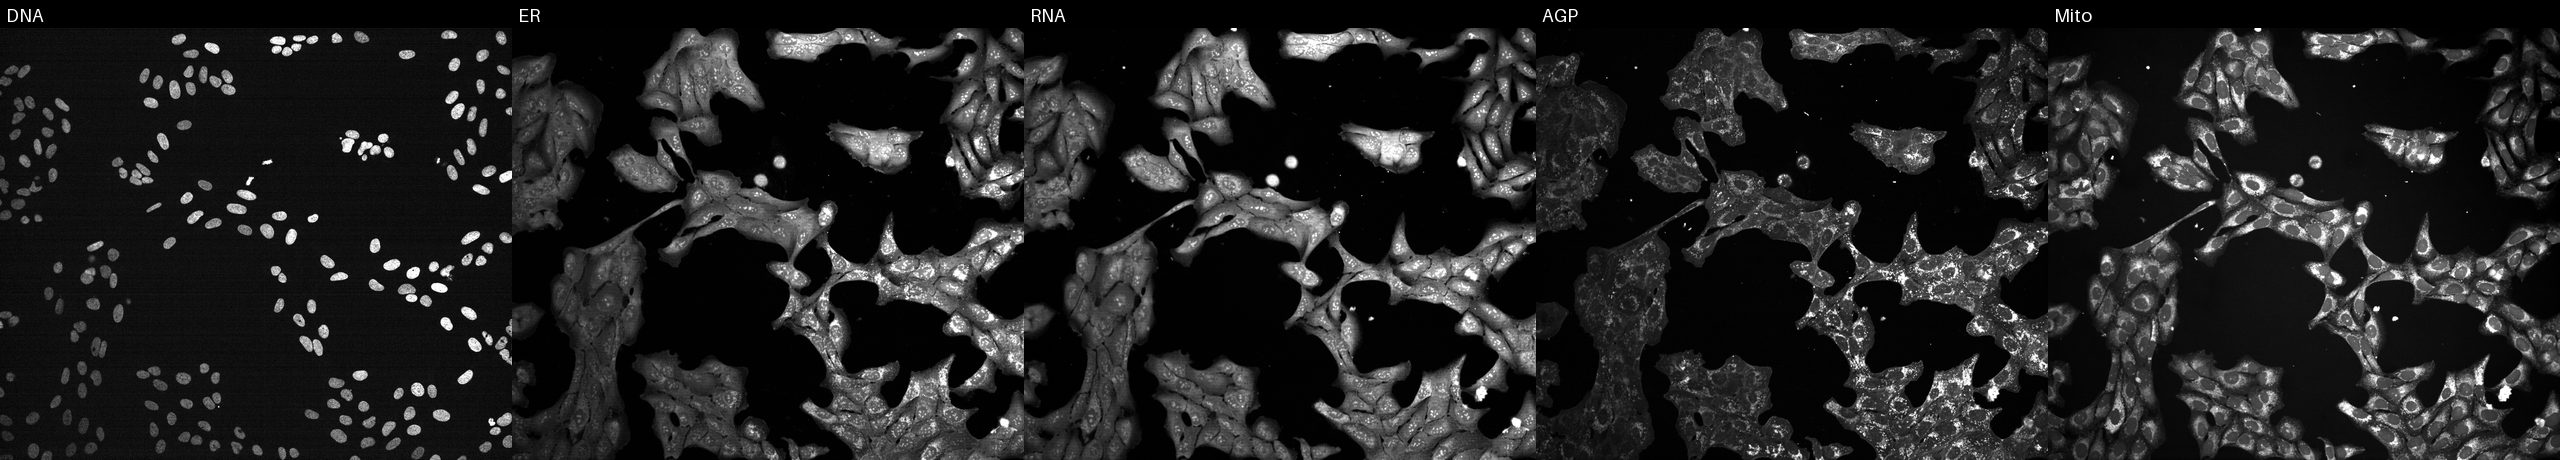
JUMP Cell Painting — TARGET2 plate. U2OS cells exposed to a small-molecule compound. The five panels, left to right, show DNA, ER, RNA, AGP, and Mito.